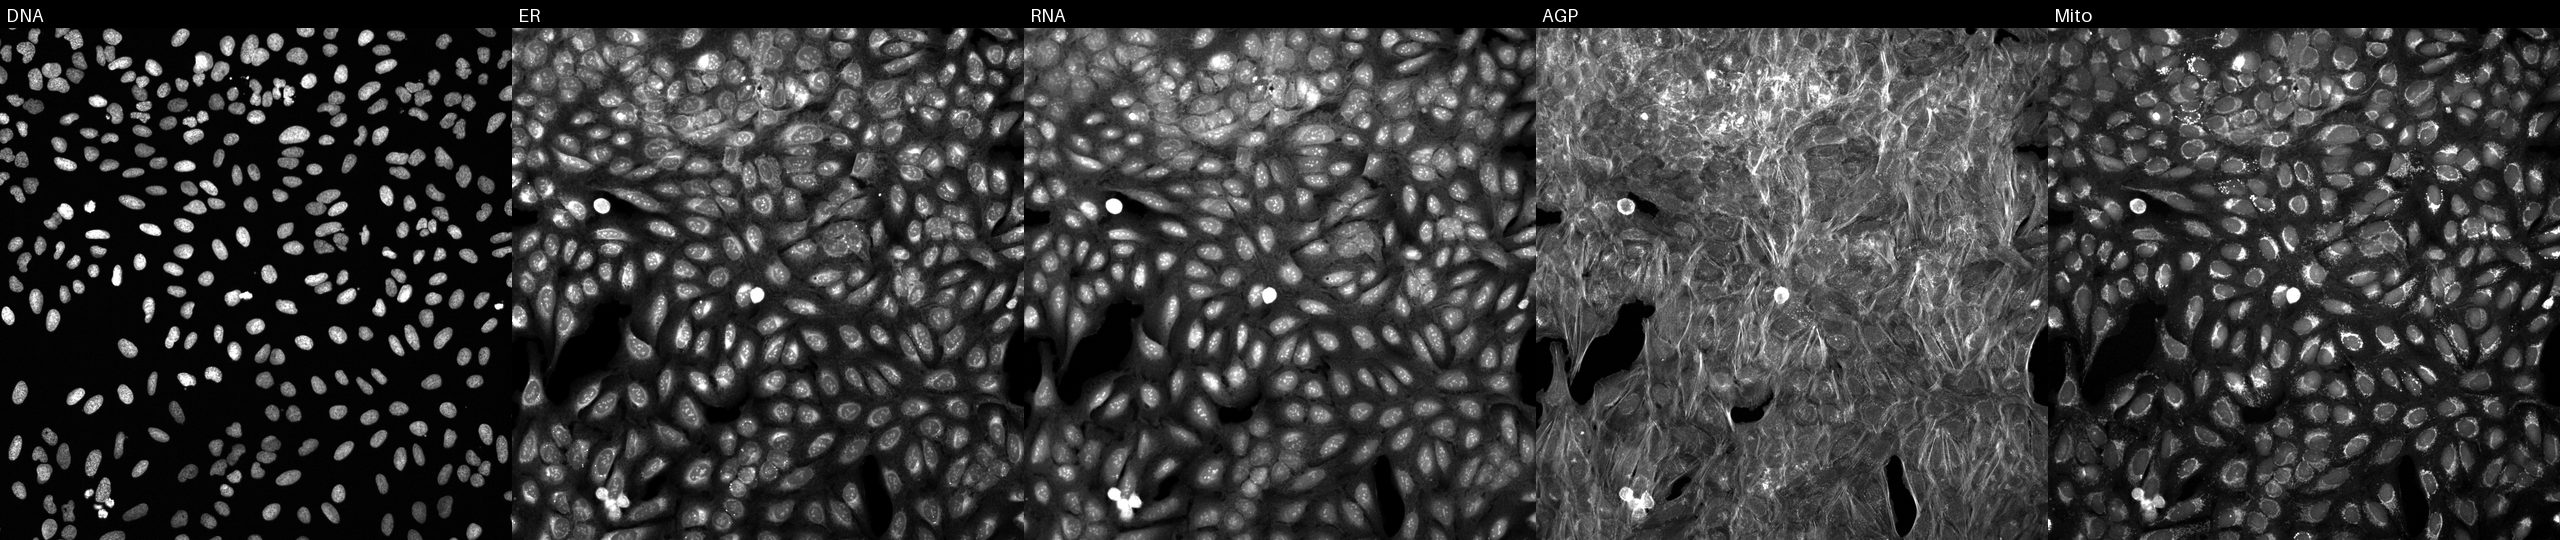
Five-channel Cell Painting image of U2OS cells exposed to DMSO alone as a negative control. Panels show, left to right, DNA (nuclei); ER (endoplasmic reticulum); RNA (nucleoli and cytoplasmic RNA); AGP (actin cytoskeleton, Golgi, and plasma membrane); Mito (mitochondria).